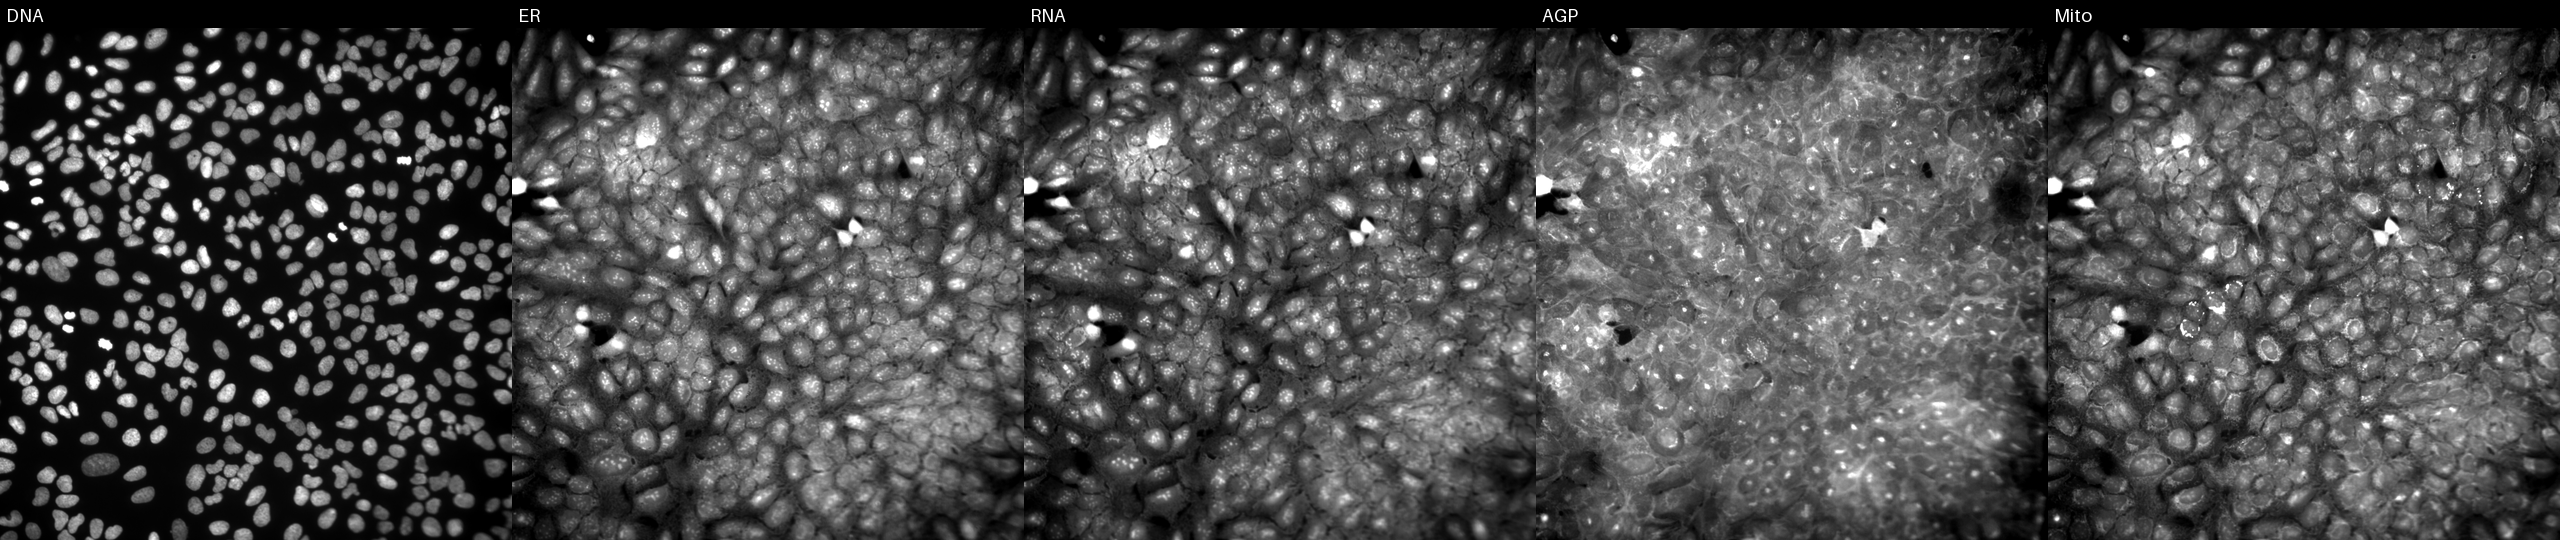
JUMP Cell Painting — COMPOUND plate. U2OS cells perturbed with a small-molecule compound (InChIKey IRRPIHIZURATJY-UHFFFAOYSA-N) (JUMP id JCP2022_036983). Panels show, left to right, Hoechst 33342, concanavalin A, SYTO 14, phalloidin and WGA, MitoTracker.